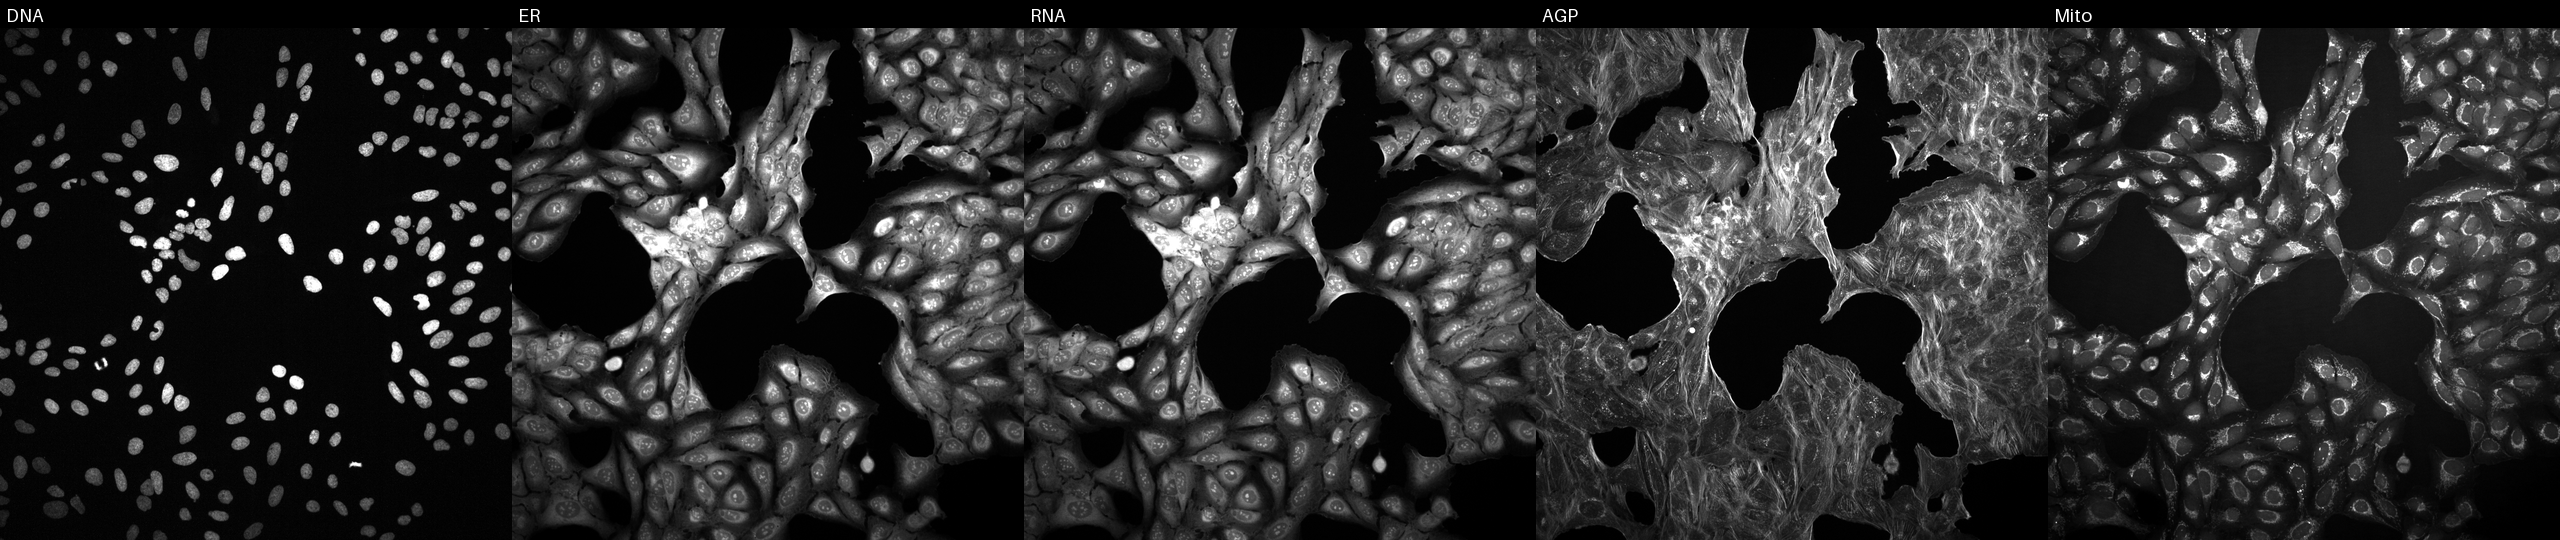
The five panels, left to right, show DNA, ER, RNA, AGP, and Mito. U2OS osteosarcoma cells treated with a small-molecule compound [SMILES: O=c1n(CCCN2CCN(c3cccc(Cl)c3)CC2)nc2ccccn12]. Cell Painting assay, JUMP-CP dataset. Source 2, plate 1053597936, well L16.